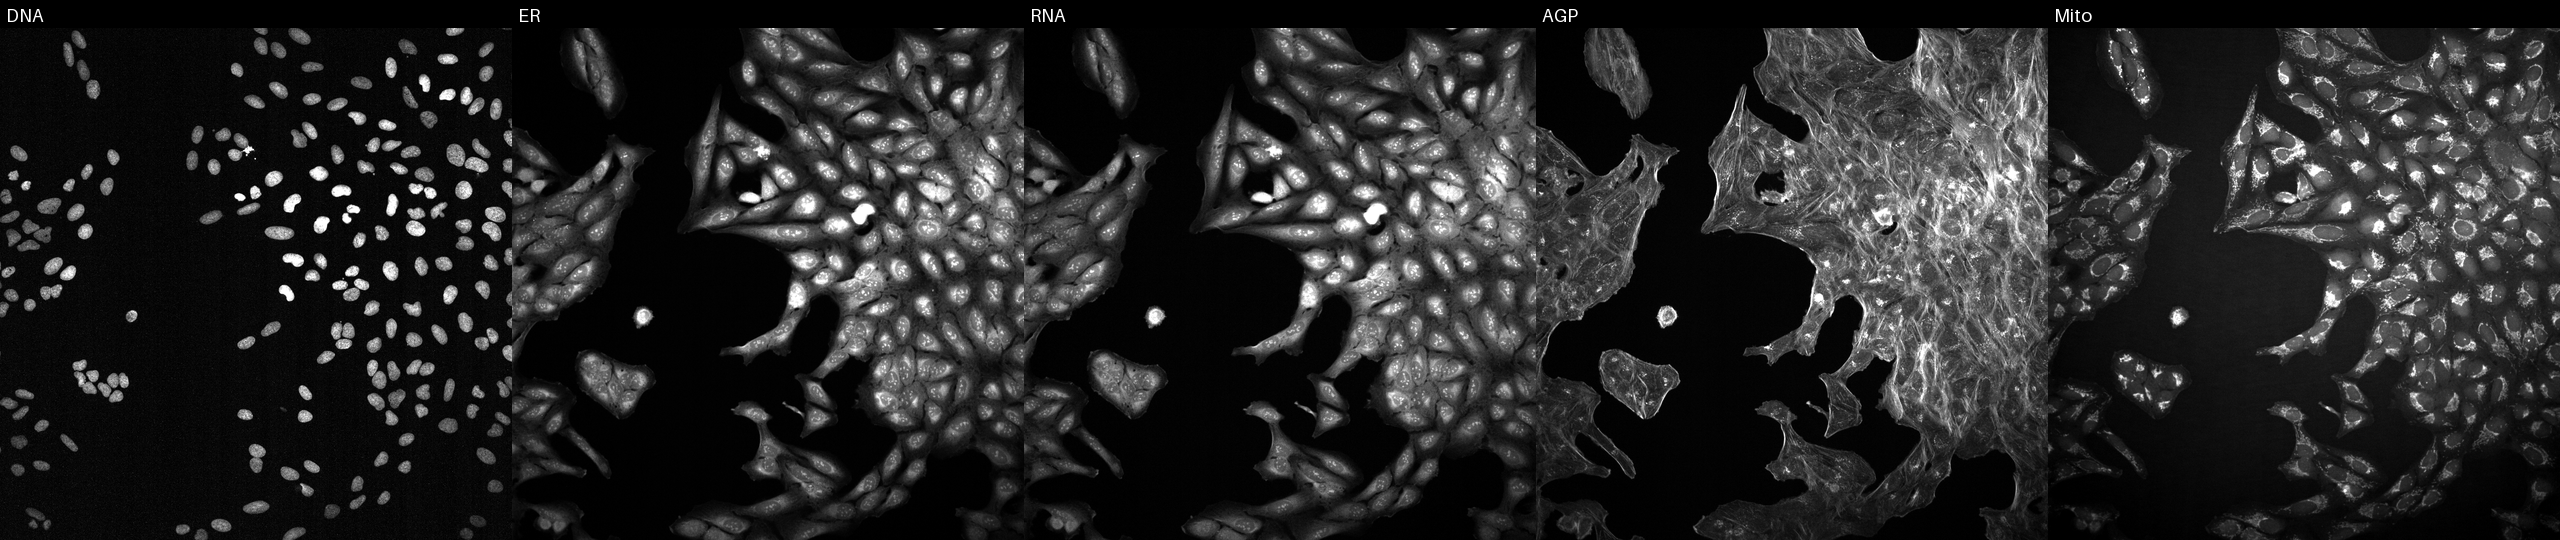
Five-channel Cell Painting image of U2OS cells exposed to a small-molecule compound (InChIKey JDKKNQACNITFEA-UHFFFAOYSA-N) (JUMP id JCP2022_039047). Panels show, left to right, Hoechst 33342, concanavalin A, SYTO 14, phalloidin and WGA, MitoTracker.